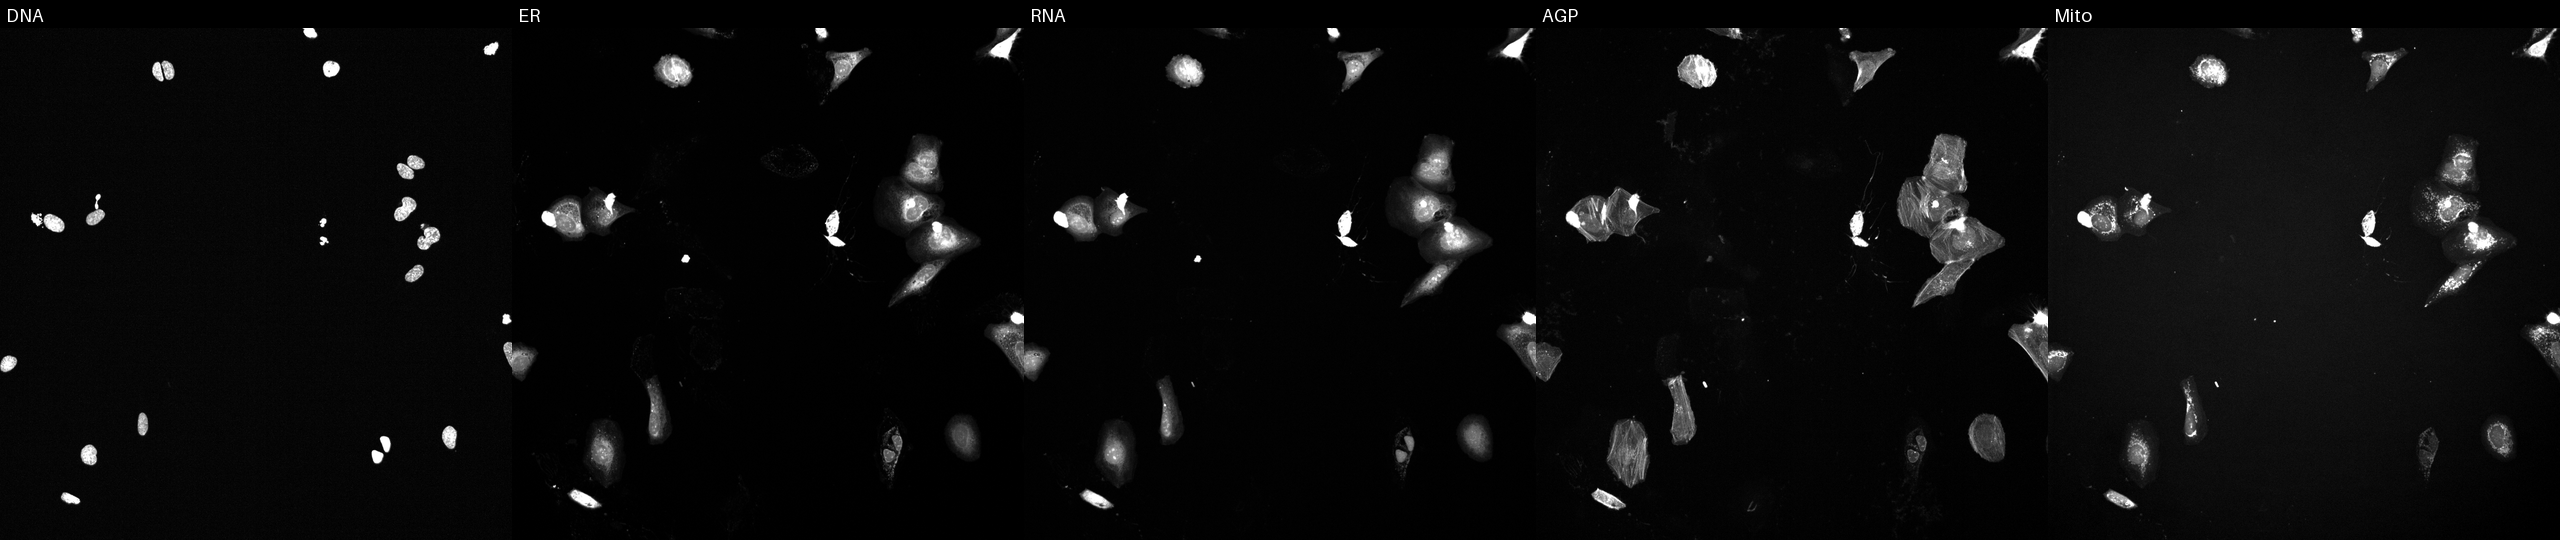
High-content fluorescence microscopy (Cell Painting). Cell line: U2OS. Perturbation: treated with a small-molecule compound (InChIKey AYCPARAPKDAOEN-UHFFFAOYSA-N) (JUMP id JCP2022_004587). Panels show, left to right, Hoechst 33342, concanavalin A, SYTO 14, phalloidin and WGA, MitoTracker.